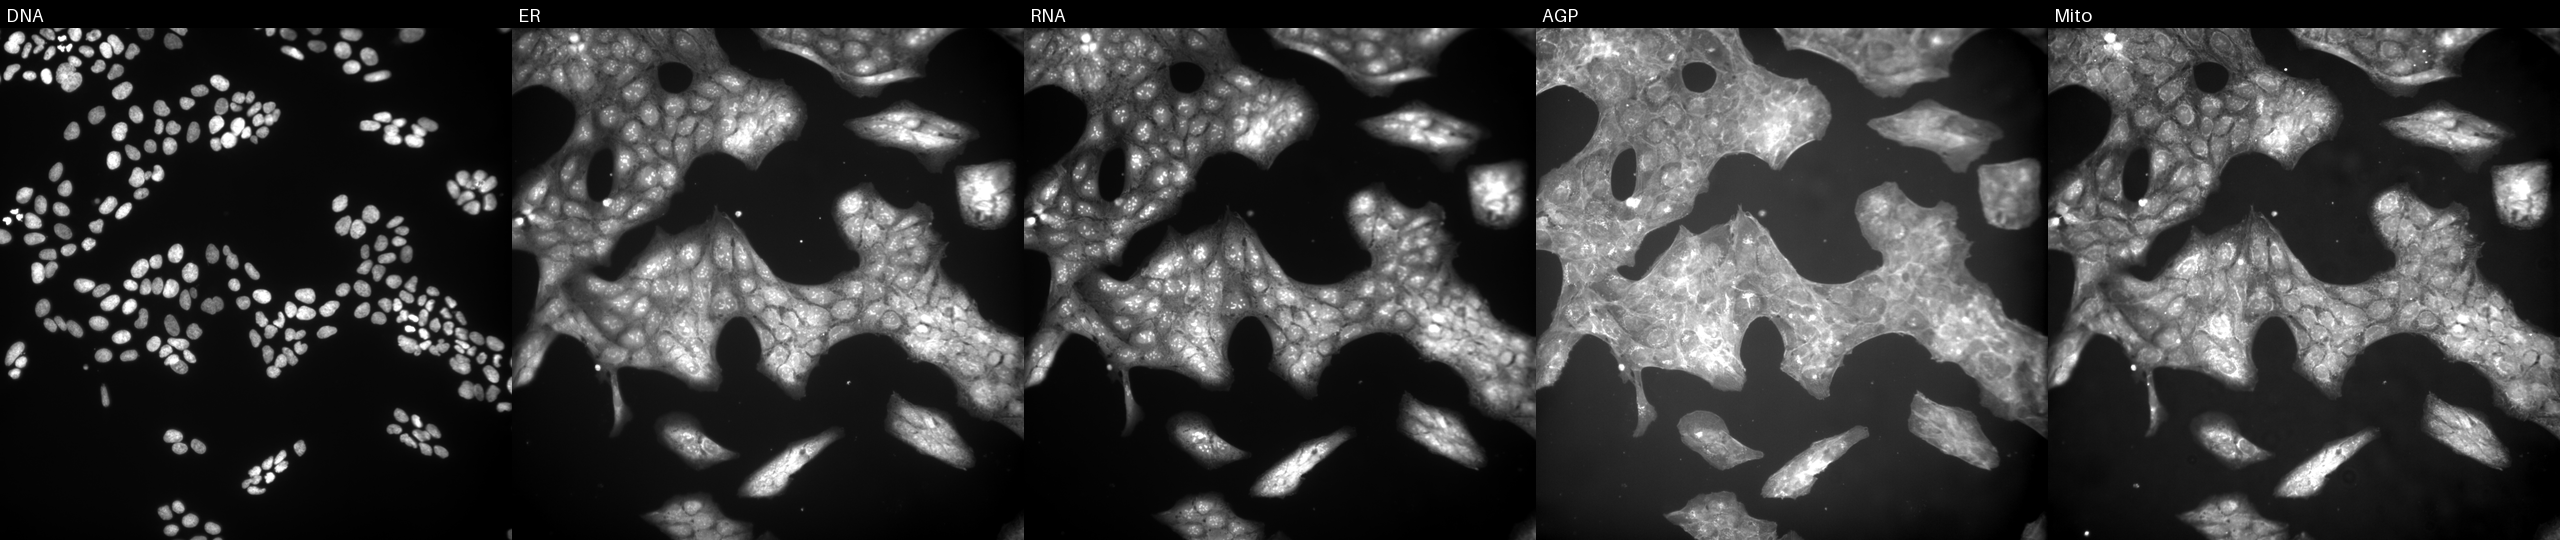
JUMP Cell Painting — COMPOUND plate. U2OS cells perturbed with a small-molecule compound (InChIKey IBCXZJCWDGCXQT-UHFFFAOYSA-N). Channels (left→right): DNA (nuclei); ER (endoplasmic reticulum); RNA (nucleoli and cytoplasmic RNA); AGP (actin cytoskeleton, Golgi, and plasma membrane); Mito (mitochondria). Source 9, plate GR00003382, well E48.